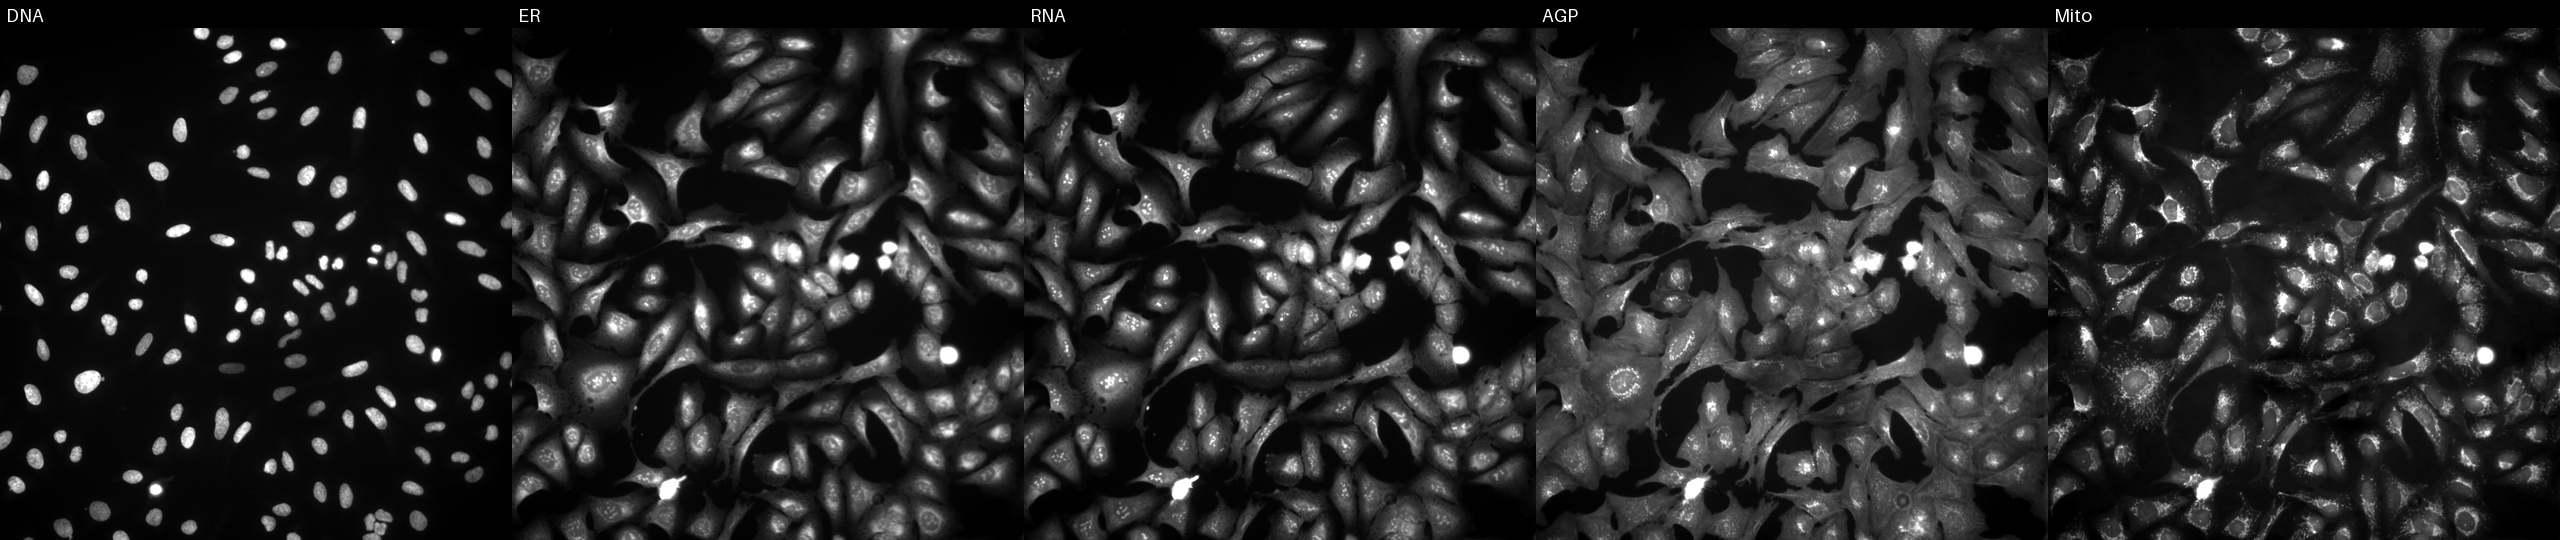
This image strip shows the five Cell Painting channels for a single field of U2OS cells with C4orf3 overexpressed (ORF) (JUMP id JCP2022_912743). The five panels, left to right, show DNA, ER, RNA, AGP, and Mito.